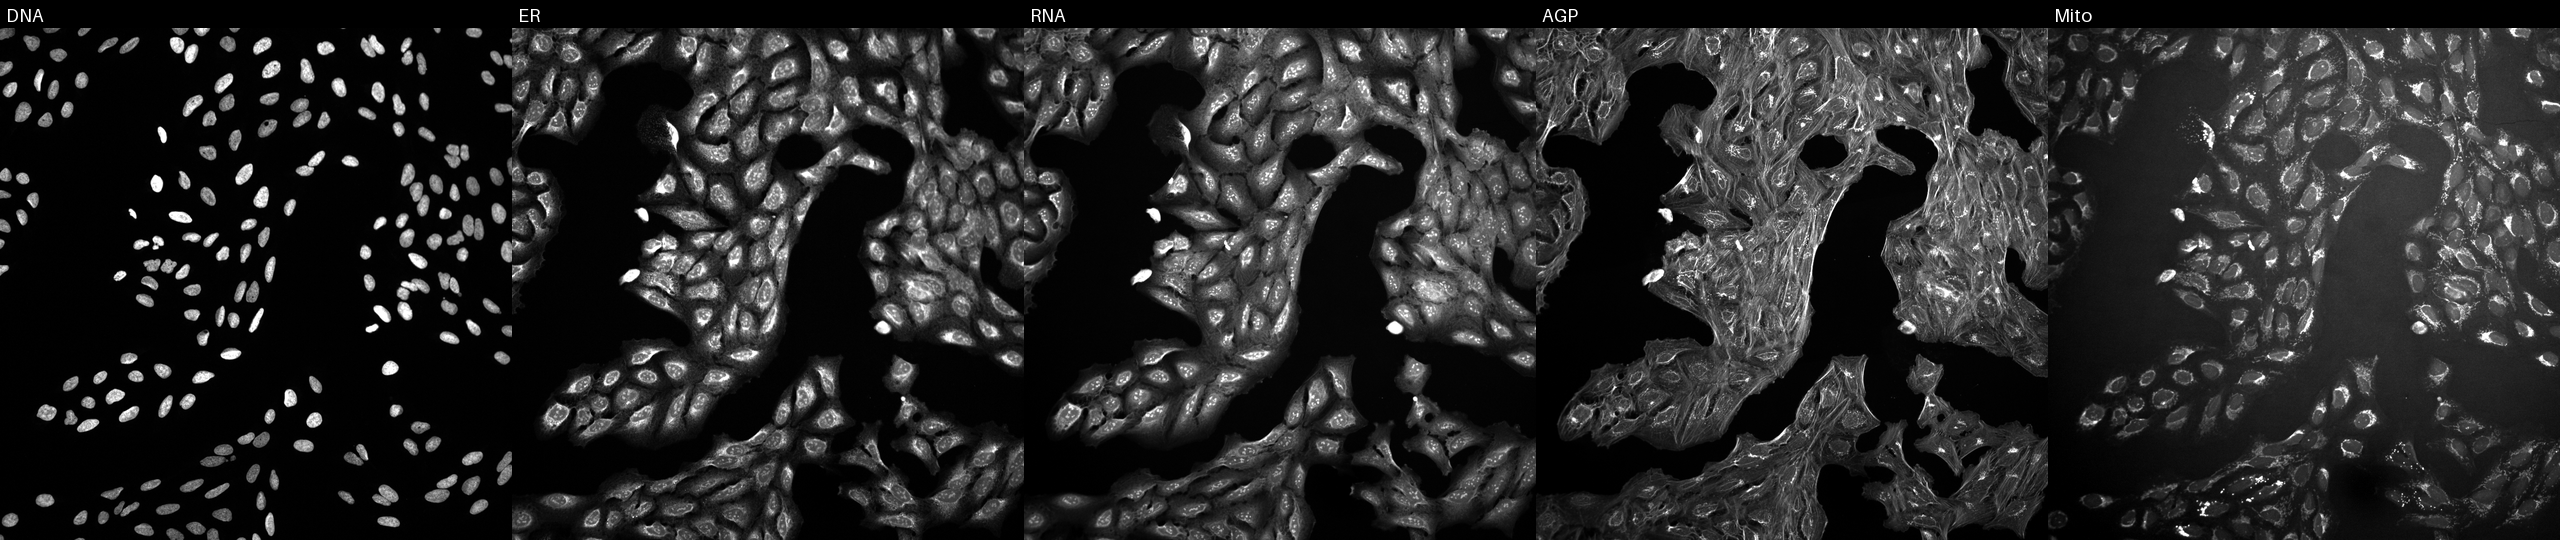
Panels show, left to right, DNA, ER, RNA, AGP, and Mito. U2OS osteosarcoma cells treated with a small-molecule compound (InChIKey WJBYEEFDHZFHNJ-UHFFFAOYSA-N) (JUMP id JCP2022_099094). Cell Painting assay, JUMP-CP dataset.